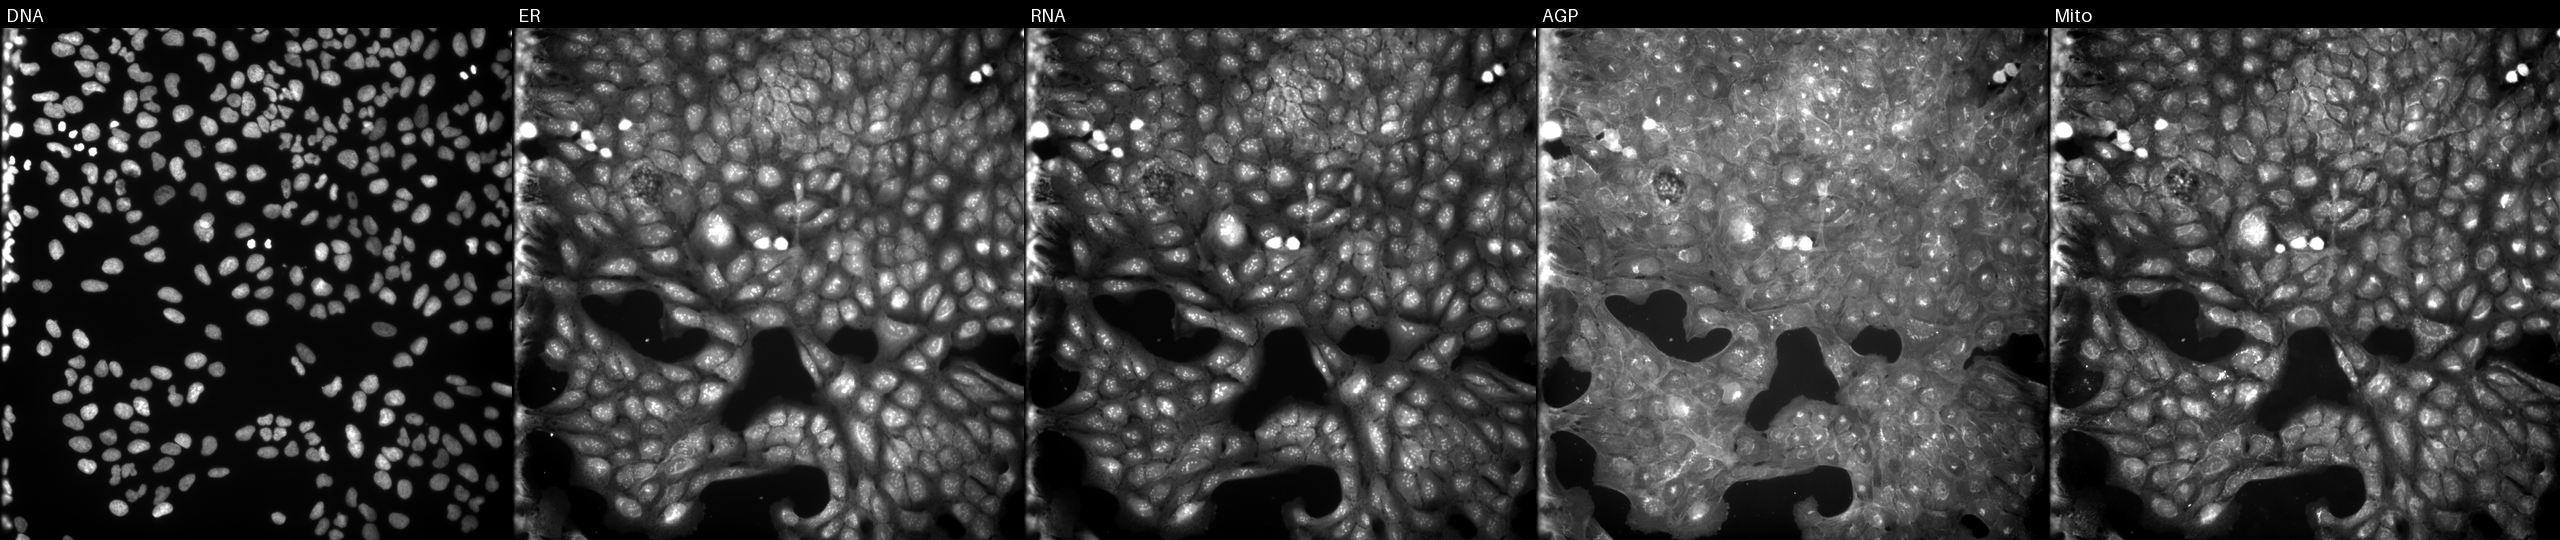
High-content fluorescence microscopy (Cell Painting). Cell line: U2OS. Perturbation: treated with a small-molecule compound (InChIKey BIGNVHWTMKJIKT-UHFFFAOYSA-N). Channels (left→right): DNA, ER, RNA, AGP, and Mito. Source 9, plate GR00003382, well F18.